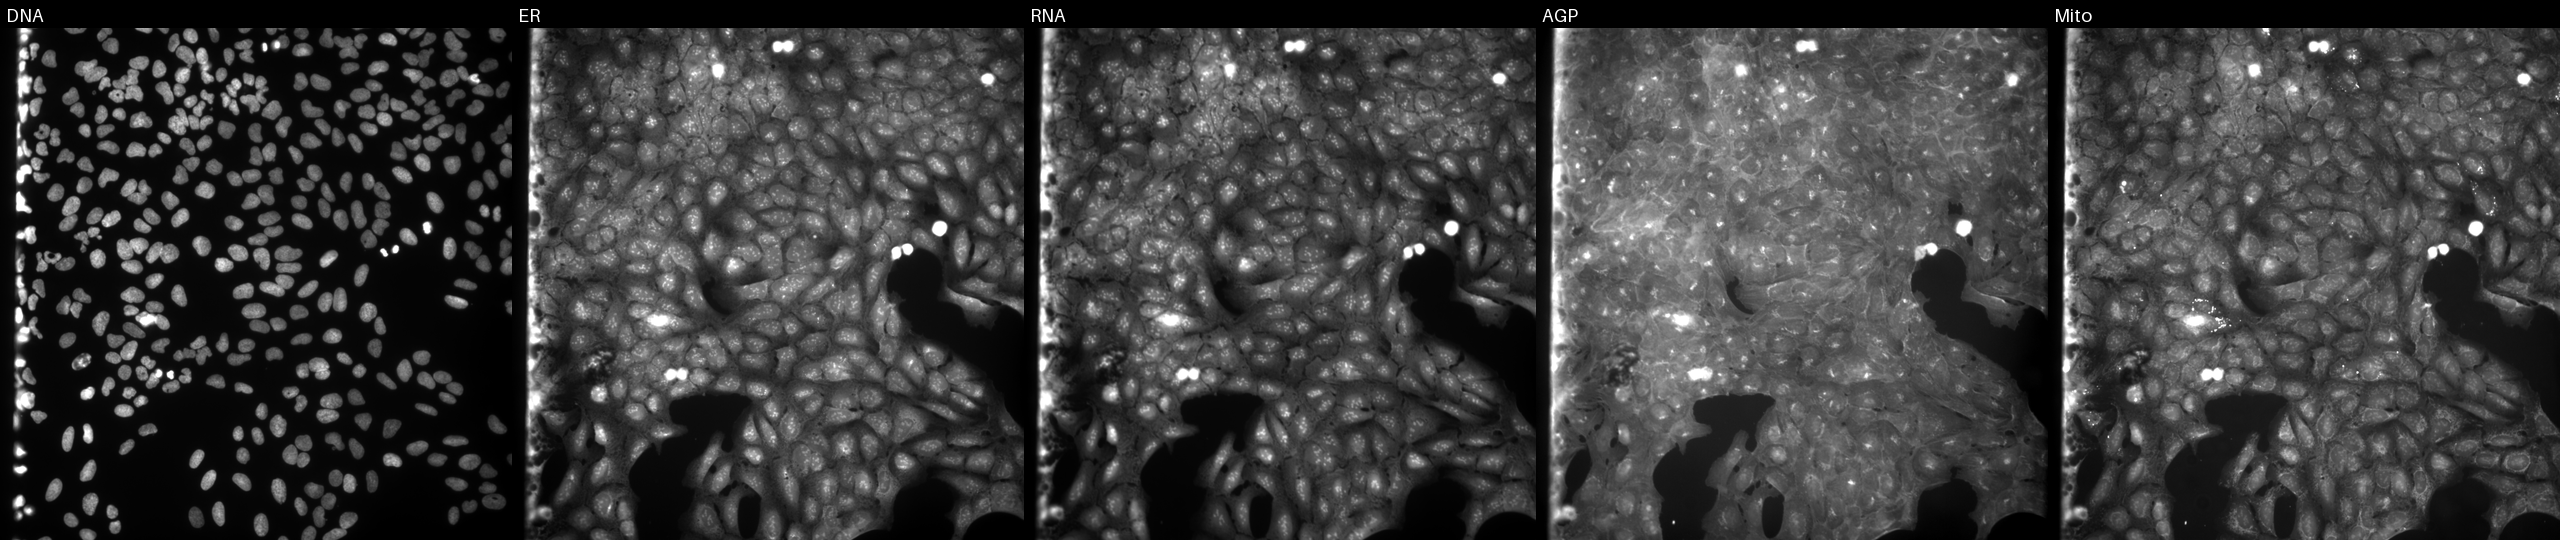
Panels show, left to right, DNA (nuclei); ER (endoplasmic reticulum); RNA (nucleoli and cytoplasmic RNA); AGP (actin cytoskeleton, Golgi, and plasma membrane); Mito (mitochondria). U2OS osteosarcoma cells exposed to a small-molecule compound. Cell Painting assay, JUMP-CP dataset. Source 9, plate GR00003382, well L12.